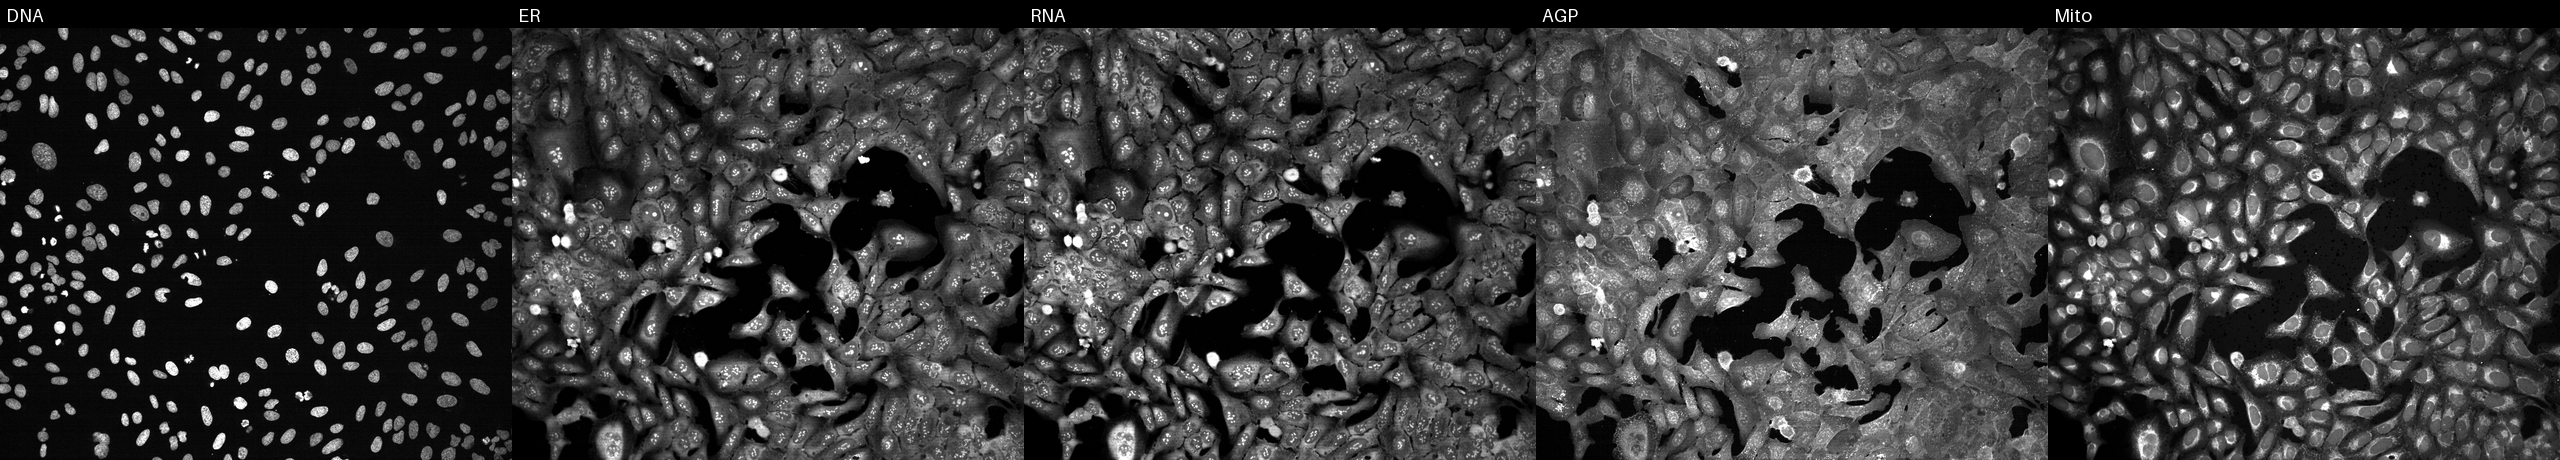
Five-channel Cell Painting image of U2OS cells with PPIF knocked out by CRISPR (JUMP id JCP2022_805414). From left to right: Hoechst 33342, concanavalin A, SYTO 14, phalloidin and WGA, MitoTracker.